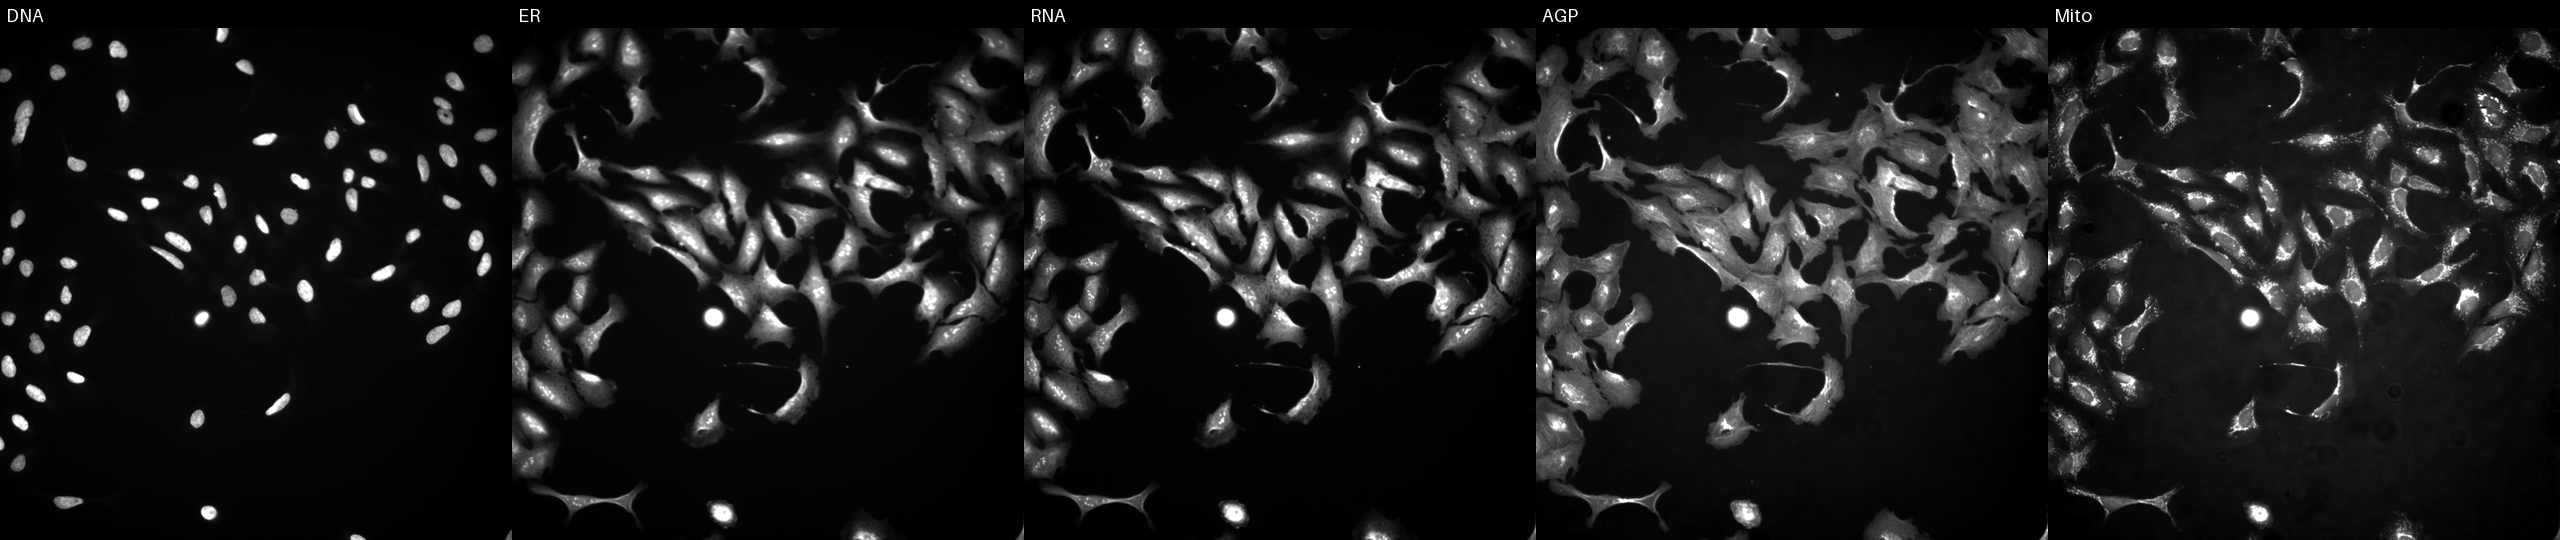
This image strip shows the five Cell Painting channels for a single field of U2OS cells with ELOA3C overexpressed (ORF) (JUMP id JCP2022_905361). The five panels, left to right, show DNA (nuclei); ER (endoplasmic reticulum); RNA (nucleoli and cytoplasmic RNA); AGP (actin cytoskeleton, Golgi, and plasma membrane); Mito (mitochondria).